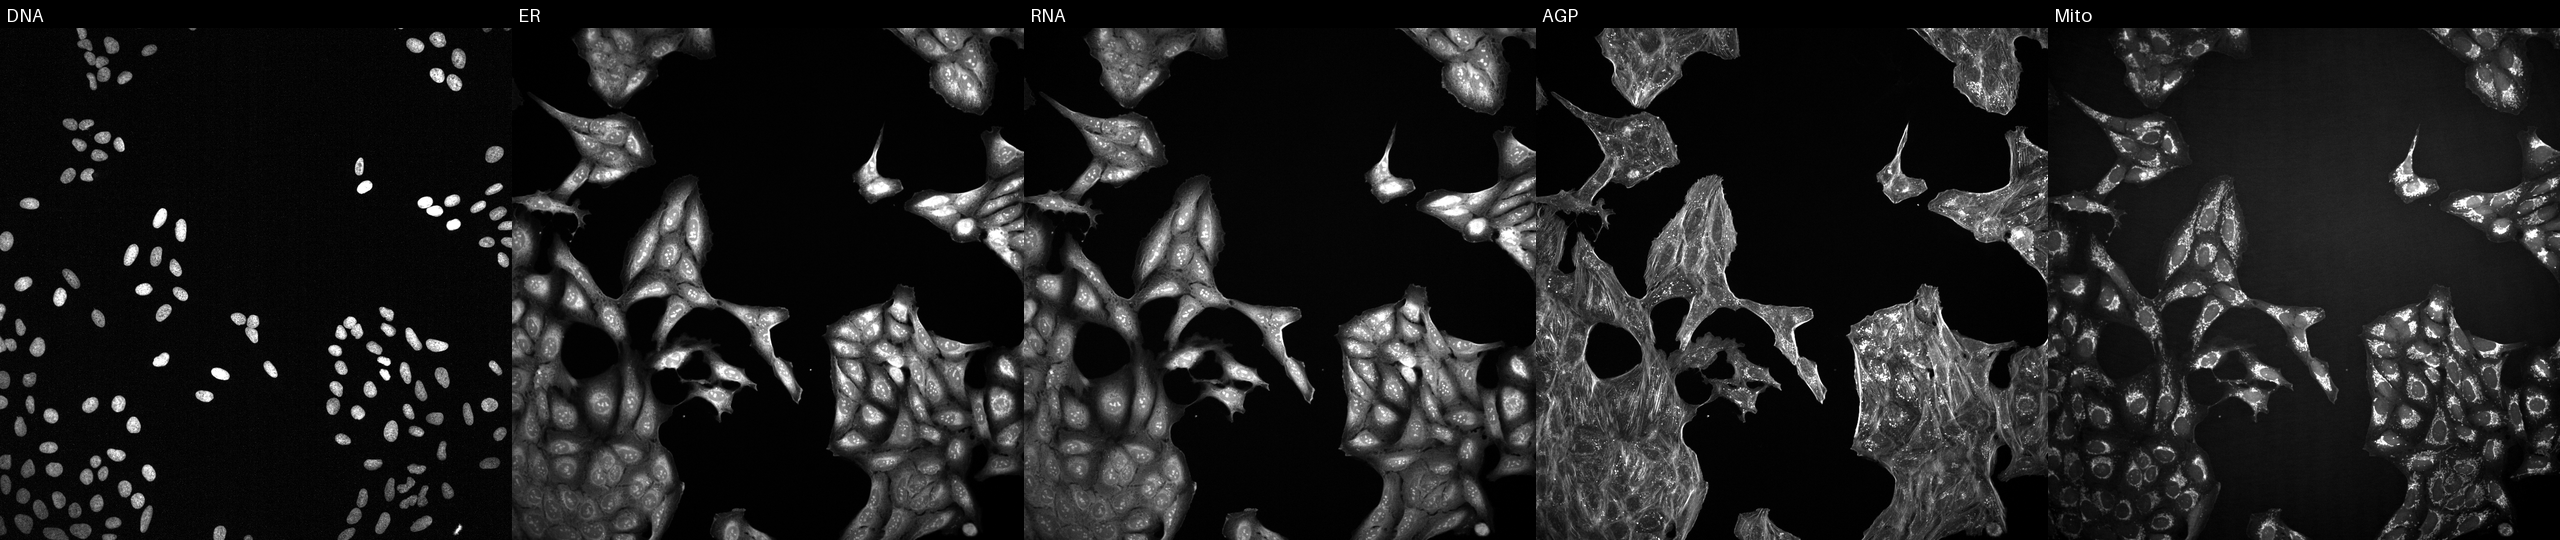
The five panels, left to right, show DNA, ER, RNA, AGP, and Mito. U2OS osteosarcoma cells treated with a small-molecule compound (InChIKey RDOIQAHITMMDAJ-UHFFFAOYSA-N). Cell Painting assay, JUMP-CP dataset. Source 2, plate 1053600674, well L24.